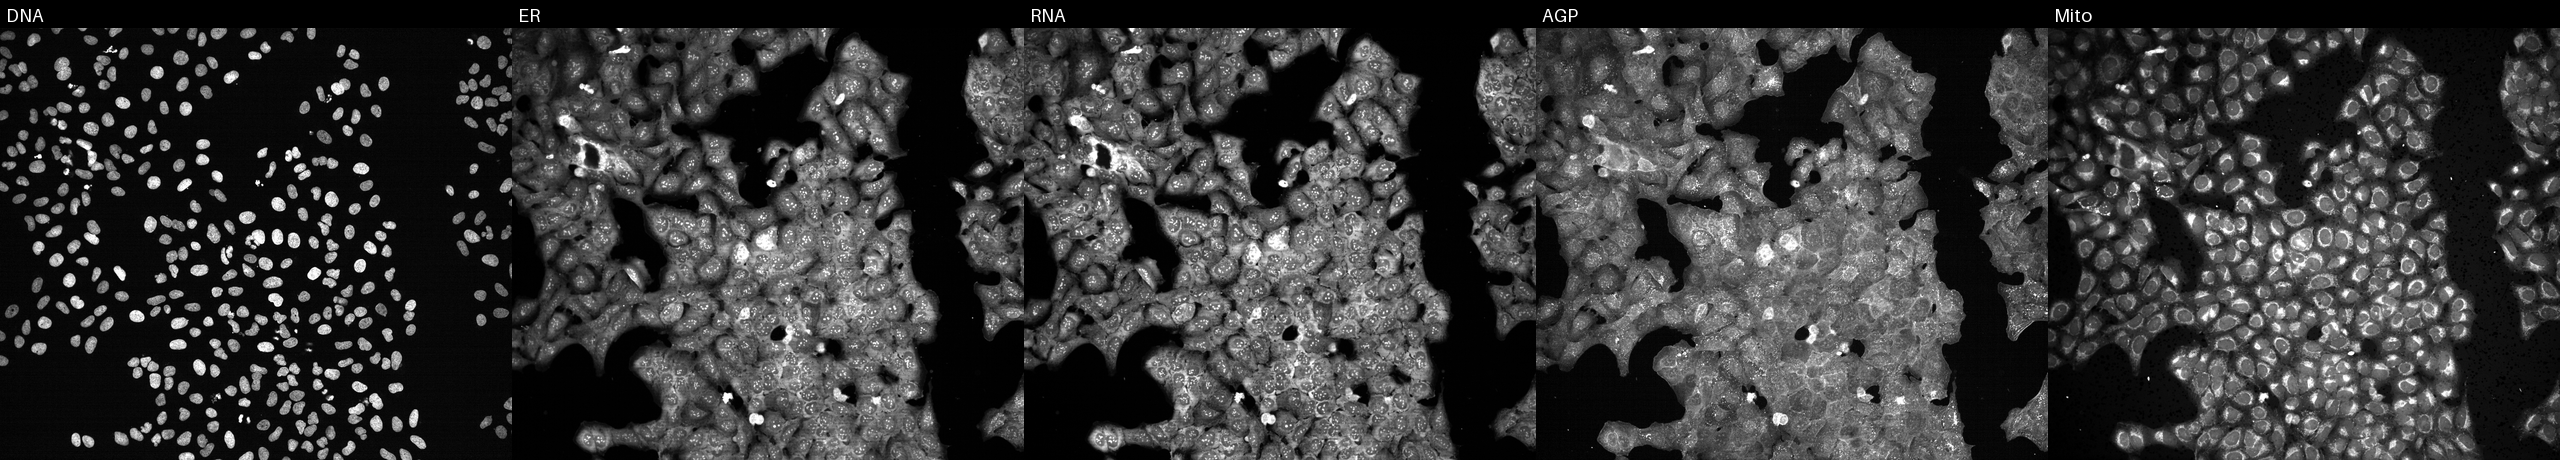
This image strip shows the five Cell Painting channels for a single field of U2OS cells treated with NVS-PAK1-1 (positive-control compound) (JUMP id JCP2022_064022). Panels show, left to right, Hoechst 33342, concanavalin A, SYTO 14, phalloidin and WGA, MitoTracker.